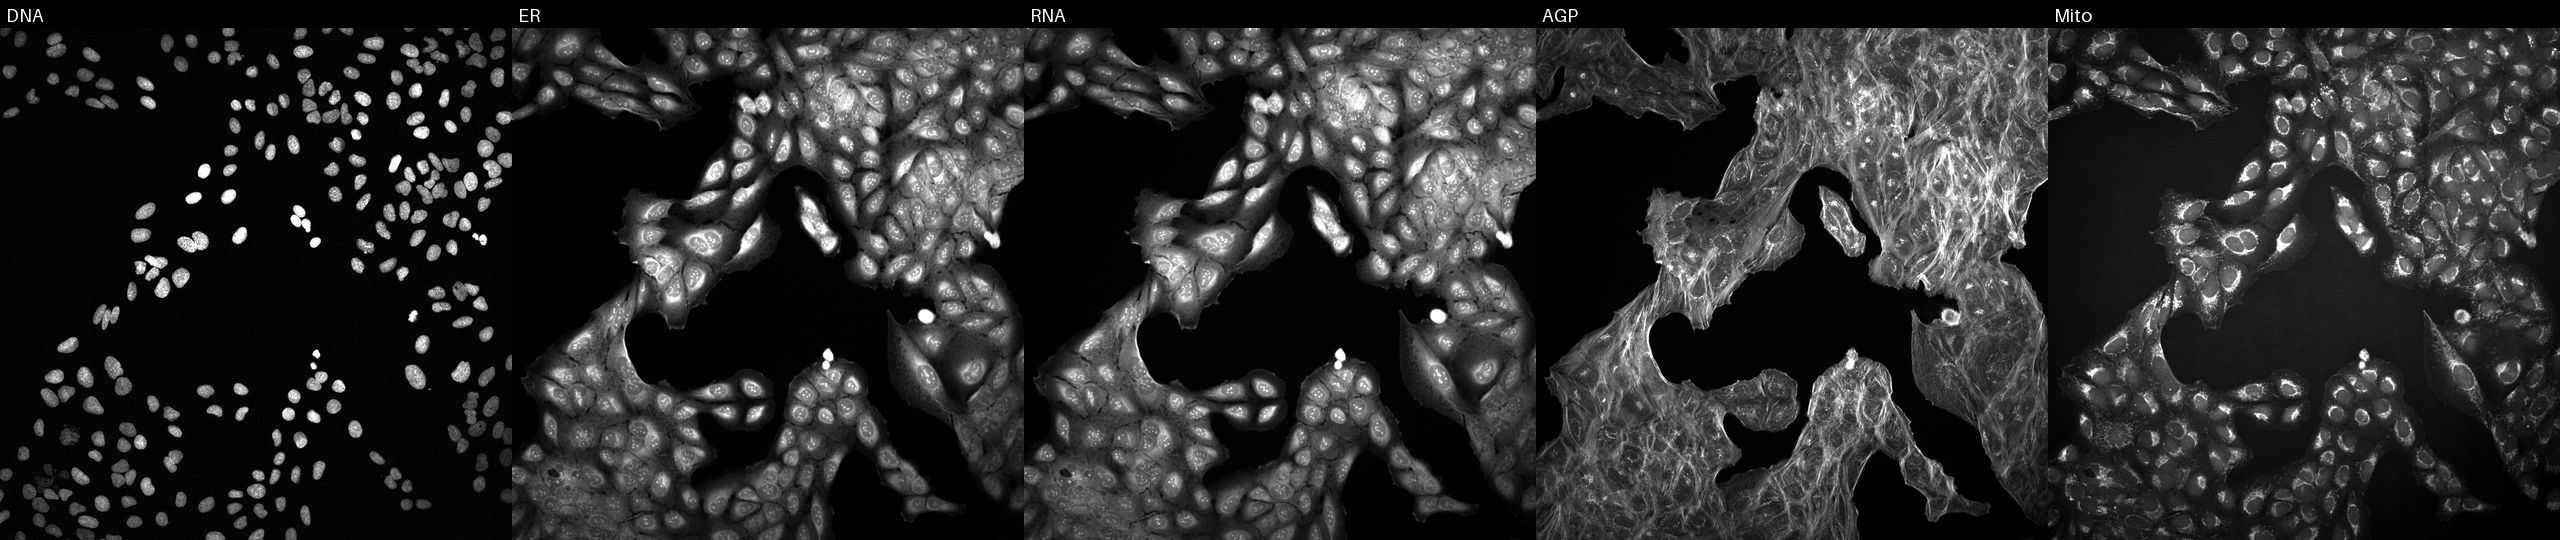
This image strip shows the five Cell Painting channels for a single field of U2OS cells treated with a small-molecule compound (InChIKey CULGMNLVDYLFKR-UHFFFAOYSA-N) (JUMP id JCP2022_013482). From left to right: DNA, ER, RNA, AGP, and Mito. Source 2, plate 1053601763, well M18.